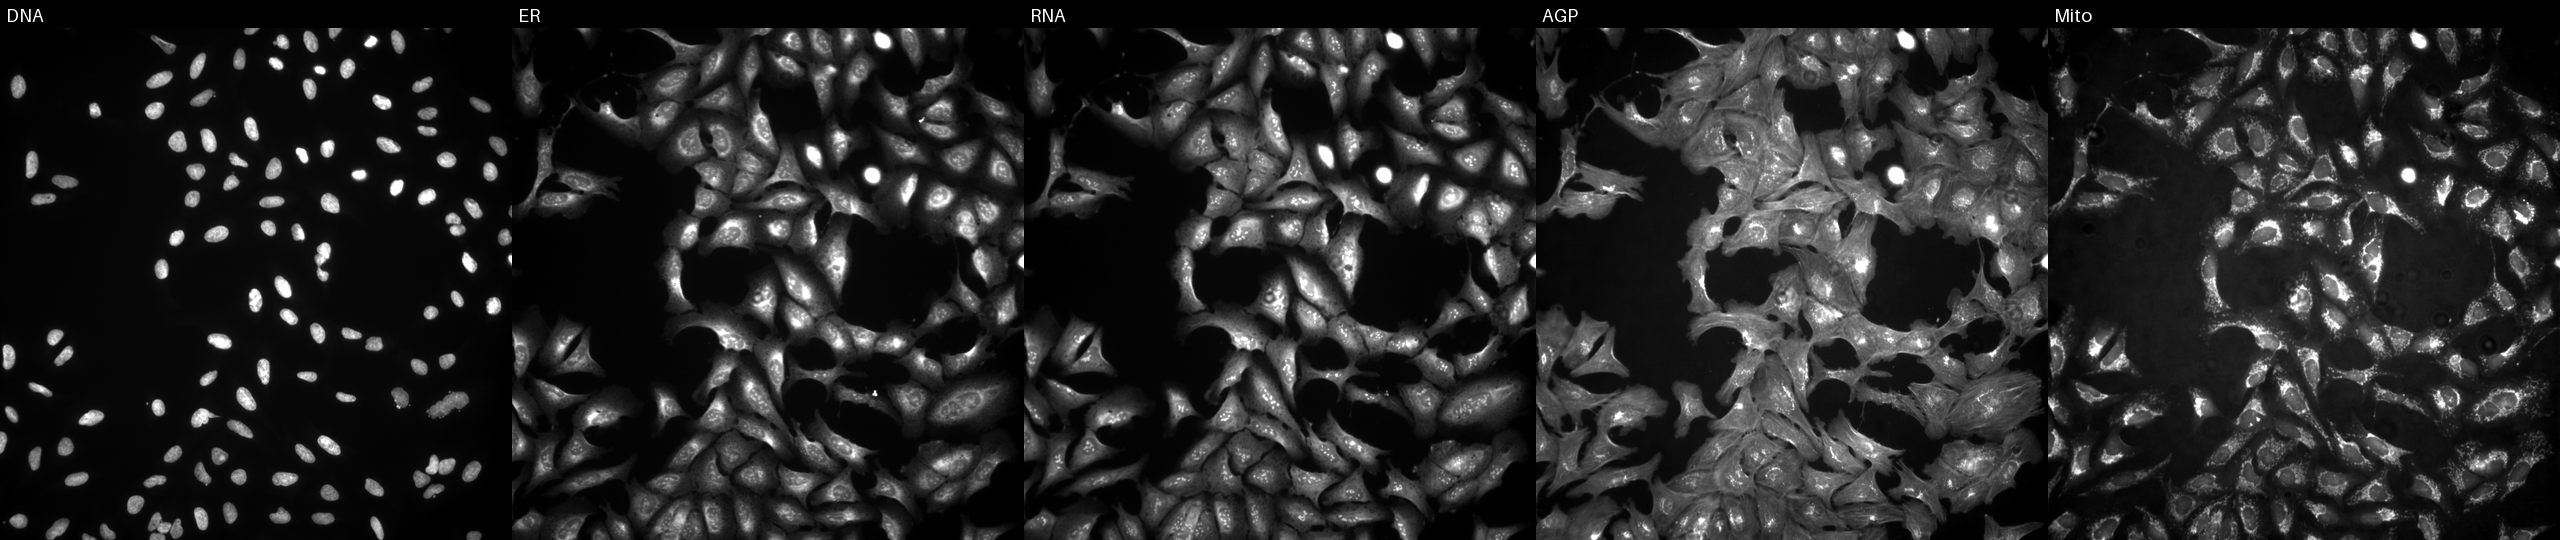
Five-channel Cell Painting image of U2OS cells transduced with an ORF construct for GPX7. From left to right: Hoechst 33342, concanavalin A, SYTO 14, phalloidin and WGA, MitoTracker.